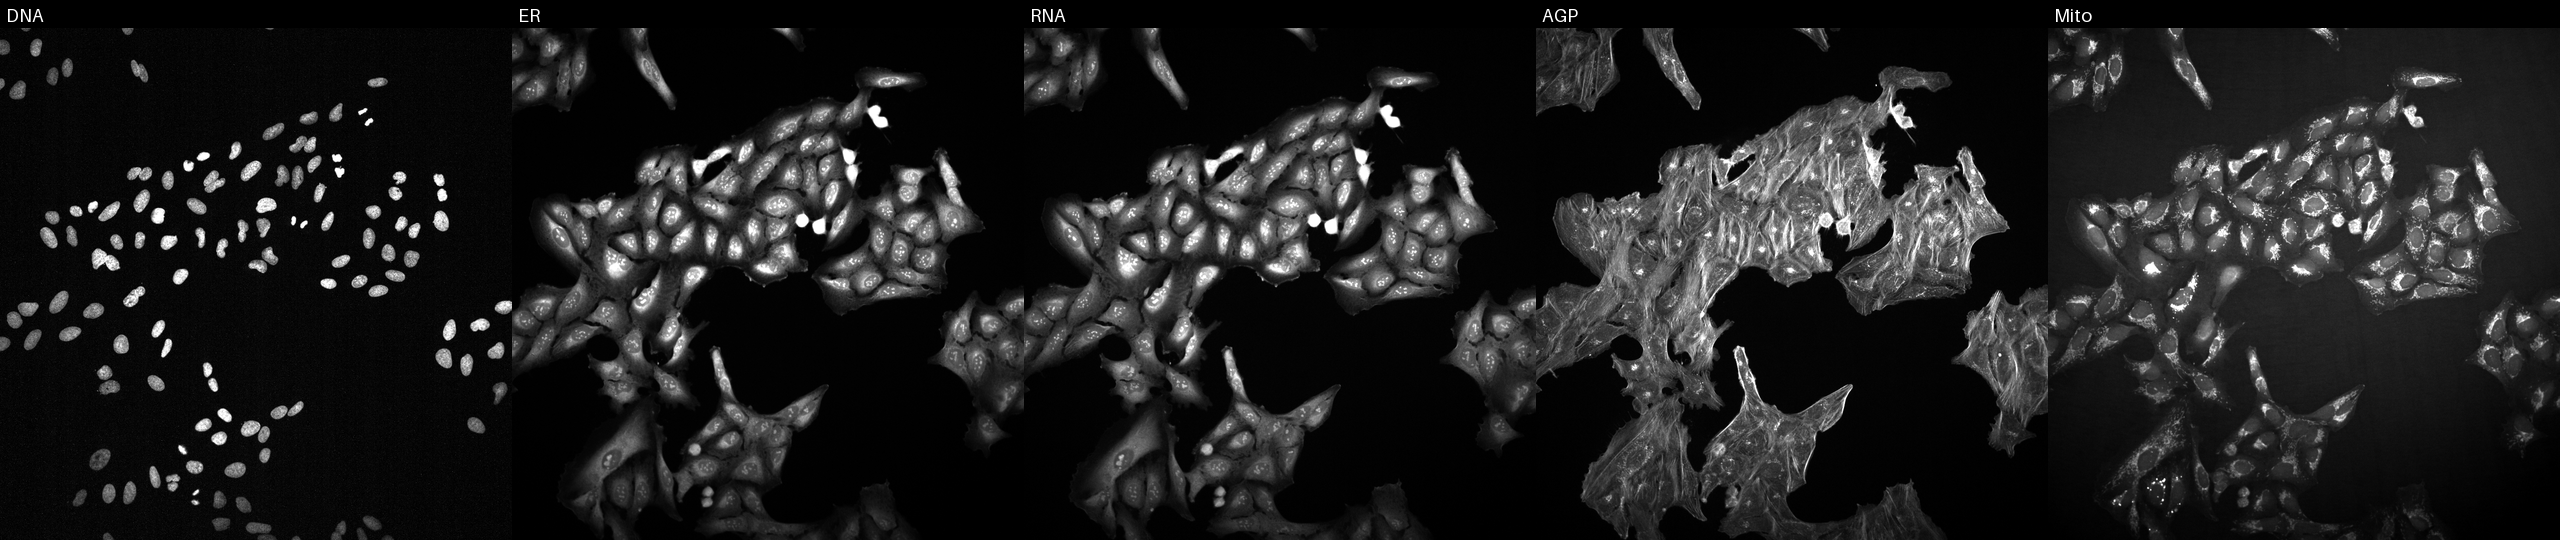
U2OS cells, Cell Painting assay, exposed to DMSO alone as a negative control. From left to right: DNA, ER, RNA, AGP, and Mito. Each panel is percentile-stretched 16-bit fluorescence.